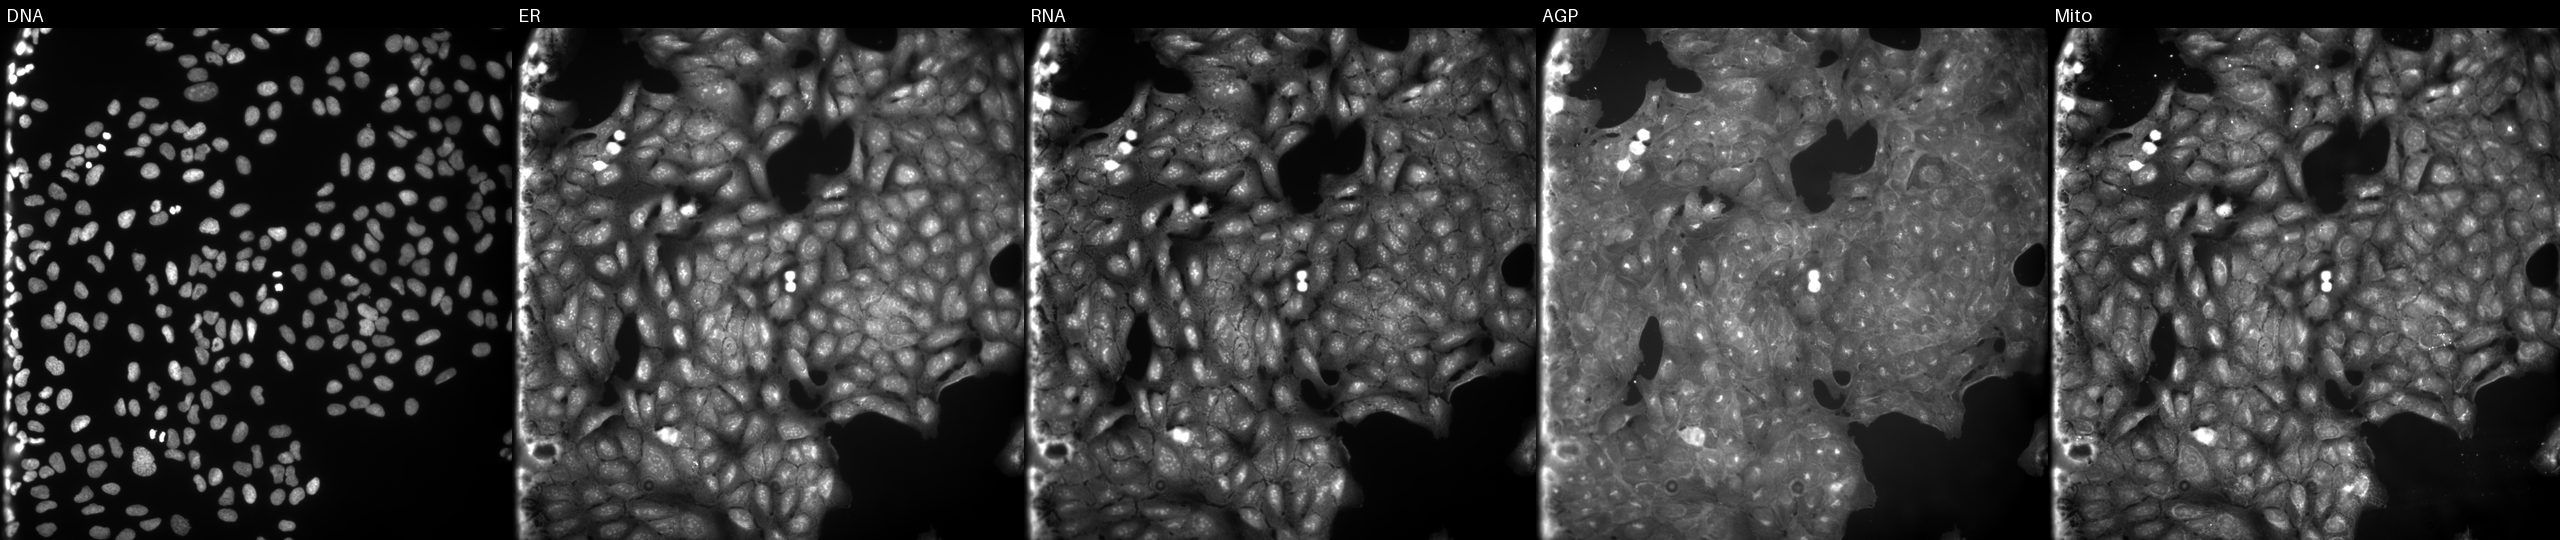
High-content fluorescence microscopy (Cell Painting). Cell line: U2OS. Perturbation: treated with a small-molecule compound (InChIKey FWOUEGMYDINJQC-UHFFFAOYSA-N). Panels show, left to right, DNA, ER, RNA, AGP, and Mito.